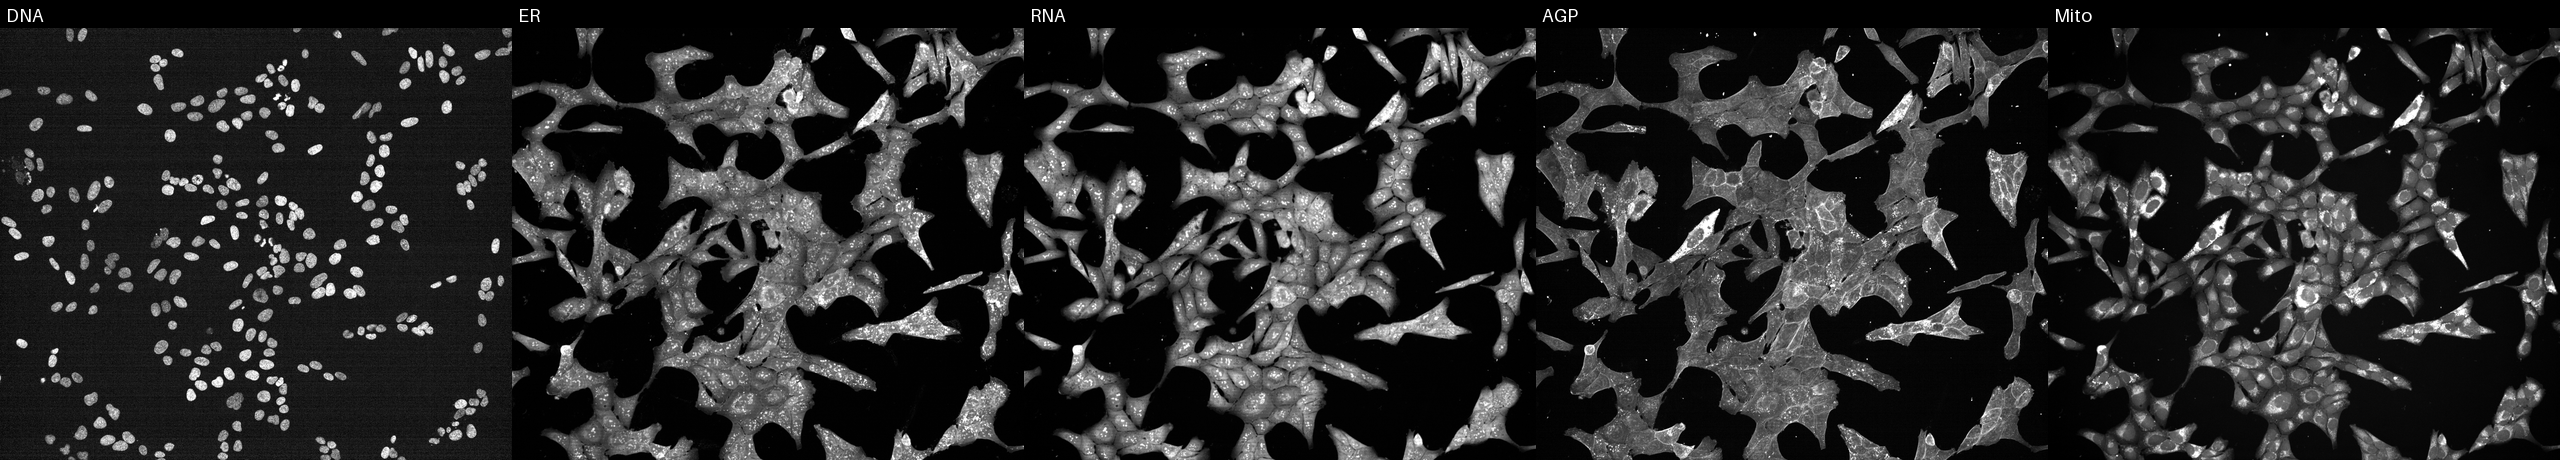
JUMP Cell Painting — TARGET2 plate. U2OS cells treated with a small-molecule compound (InChIKey JVCWPUFNLFSKFS-UHFFFAOYSA-N) (JUMP id JCP2022_042332). The five panels, left to right, show DNA, ER, RNA, AGP, and Mito.